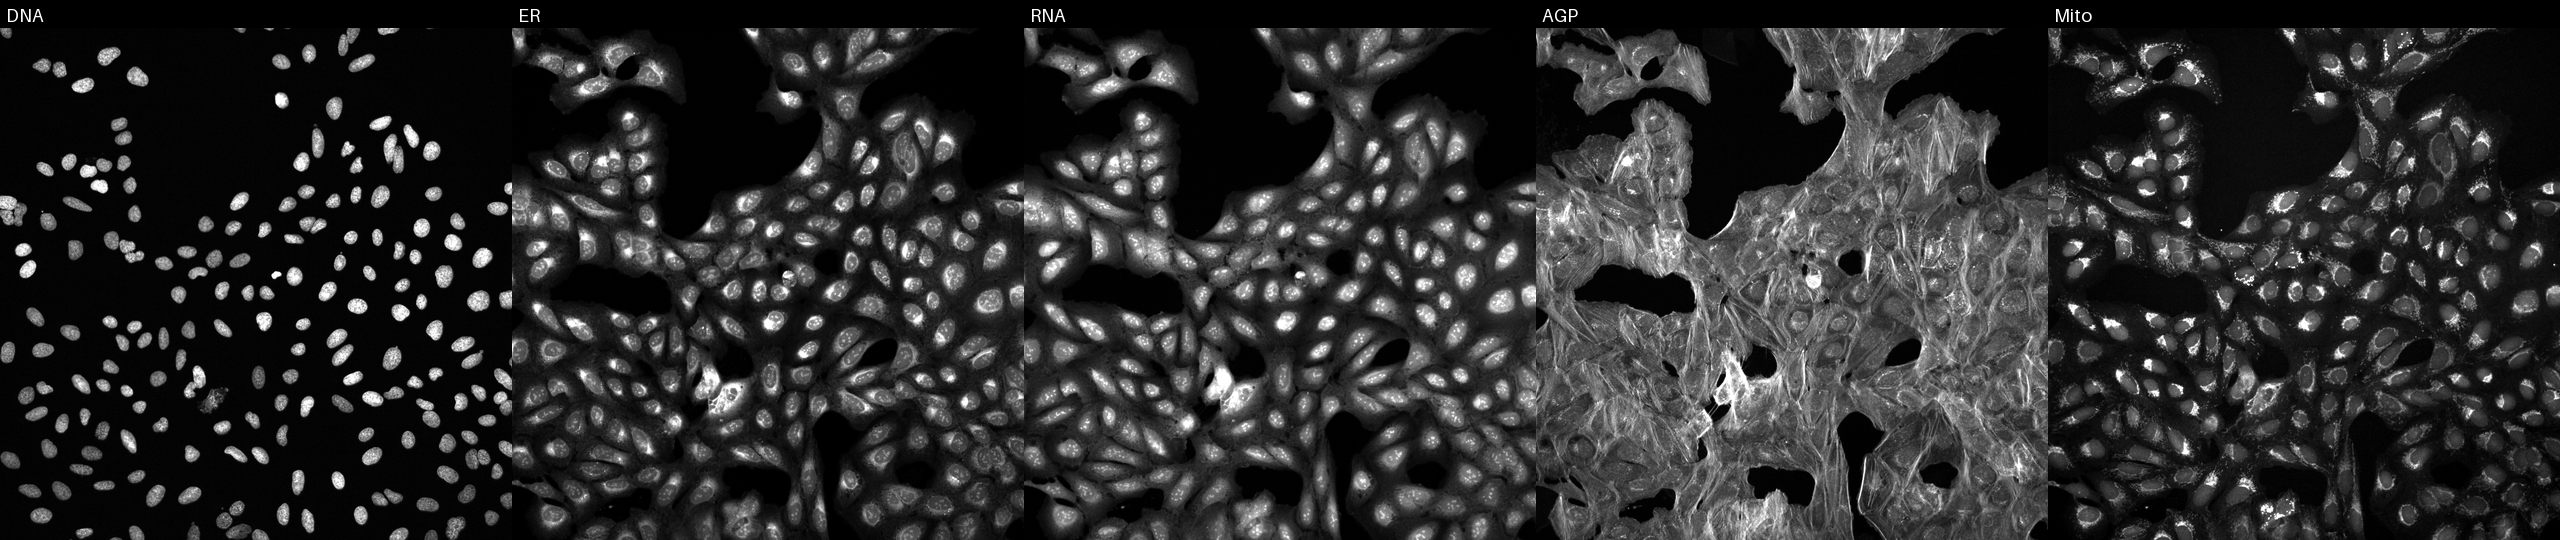
U2OS cells, Cell Painting assay, exposed to a small-molecule compound (InChIKey NMUSYJAQQFHJEW-UHFFFAOYSA-N). The five panels, left to right, show DNA, ER, RNA, AGP, and Mito. Each panel is percentile-stretched 16-bit fluorescence. Source 6, plate 110000293093, well H20.